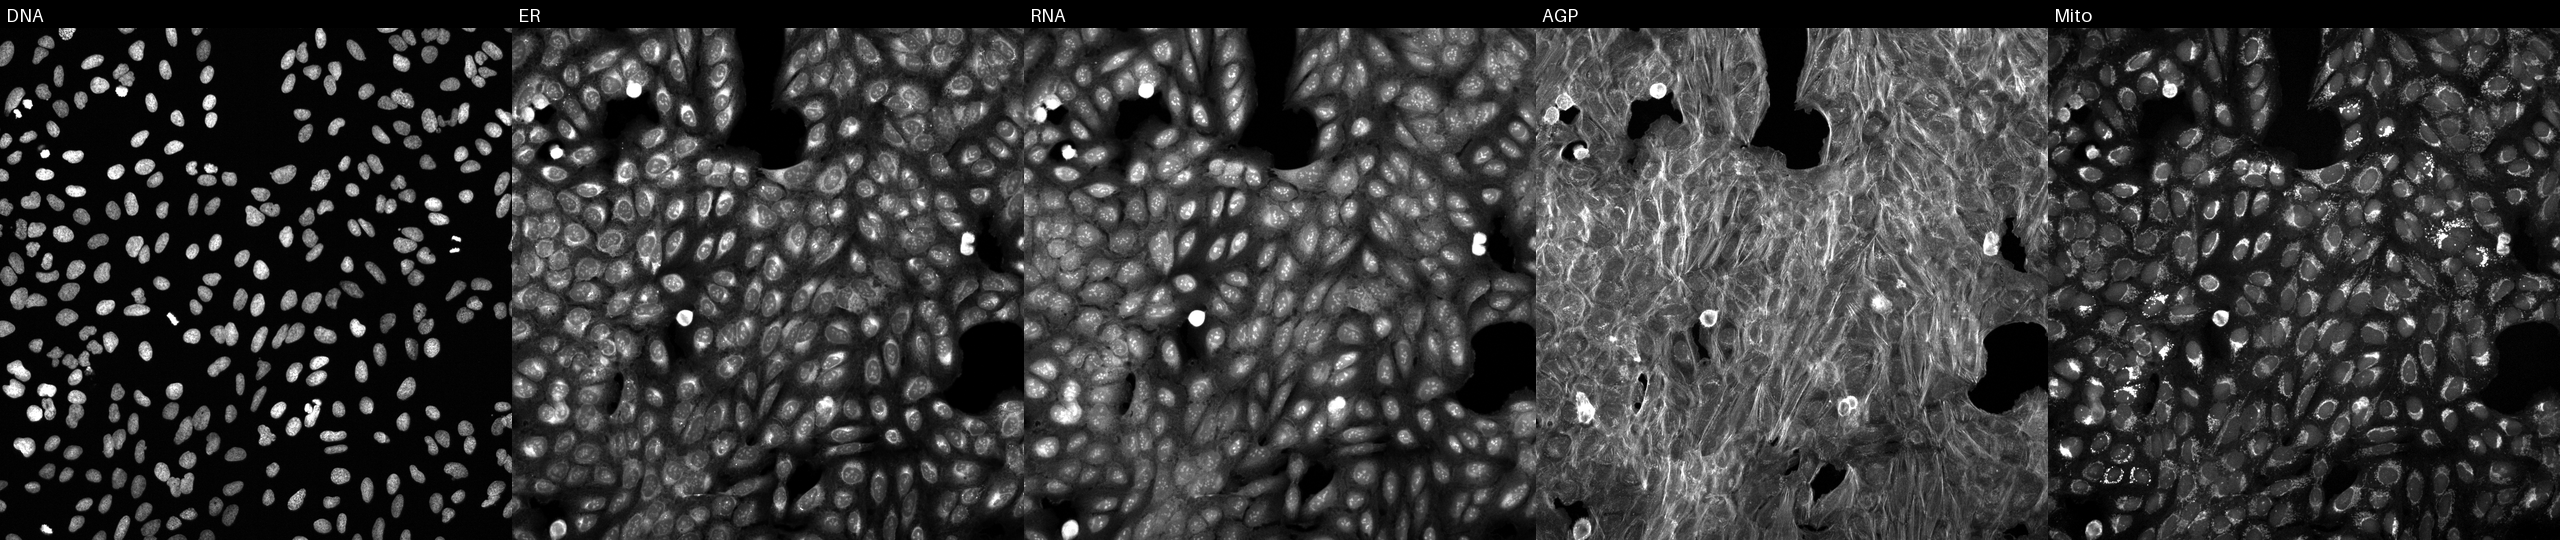
U2OS cells, Cell Painting assay, treated with a small-molecule compound (JUMP id JCP2022_066287). The five panels, left to right, show DNA (nuclei); ER (endoplasmic reticulum); RNA (nucleoli and cytoplasmic RNA); AGP (actin cytoskeleton, Golgi, and plasma membrane); Mito (mitochondria). Each panel is percentile-stretched 16-bit fluorescence.